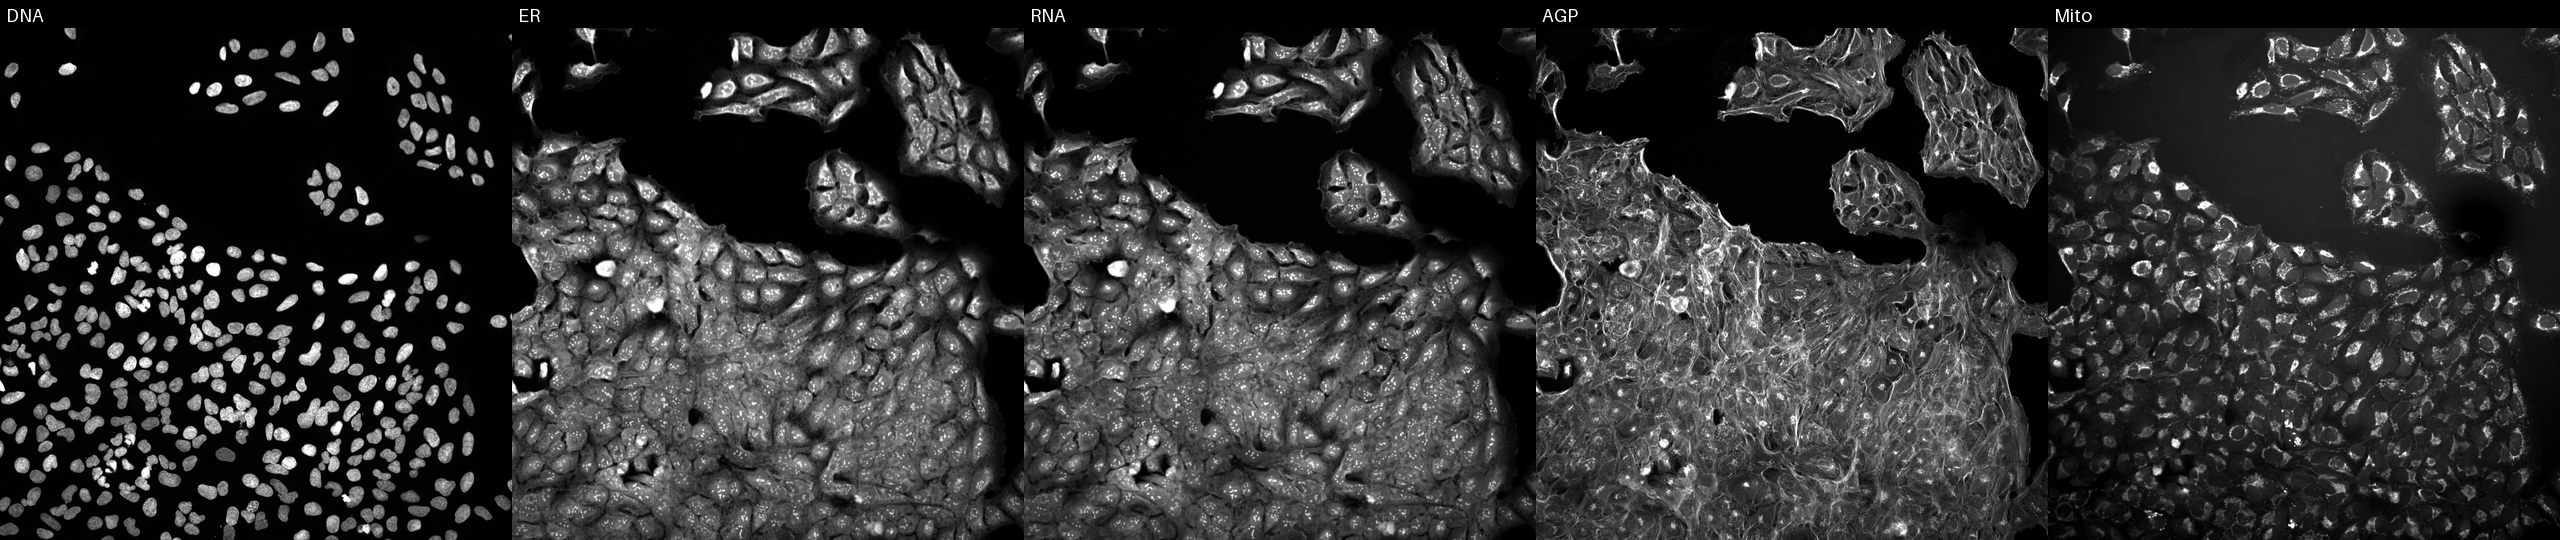
U2OS cells, Cell Painting assay, exposed to DMSO alone as a negative control (JUMP id JCP2022_033924). Panels show, left to right, DNA (nuclei); ER (endoplasmic reticulum); RNA (nucleoli and cytoplasmic RNA); AGP (actin cytoskeleton, Golgi, and plasma membrane); Mito (mitochondria). Each panel is percentile-stretched 16-bit fluorescence.